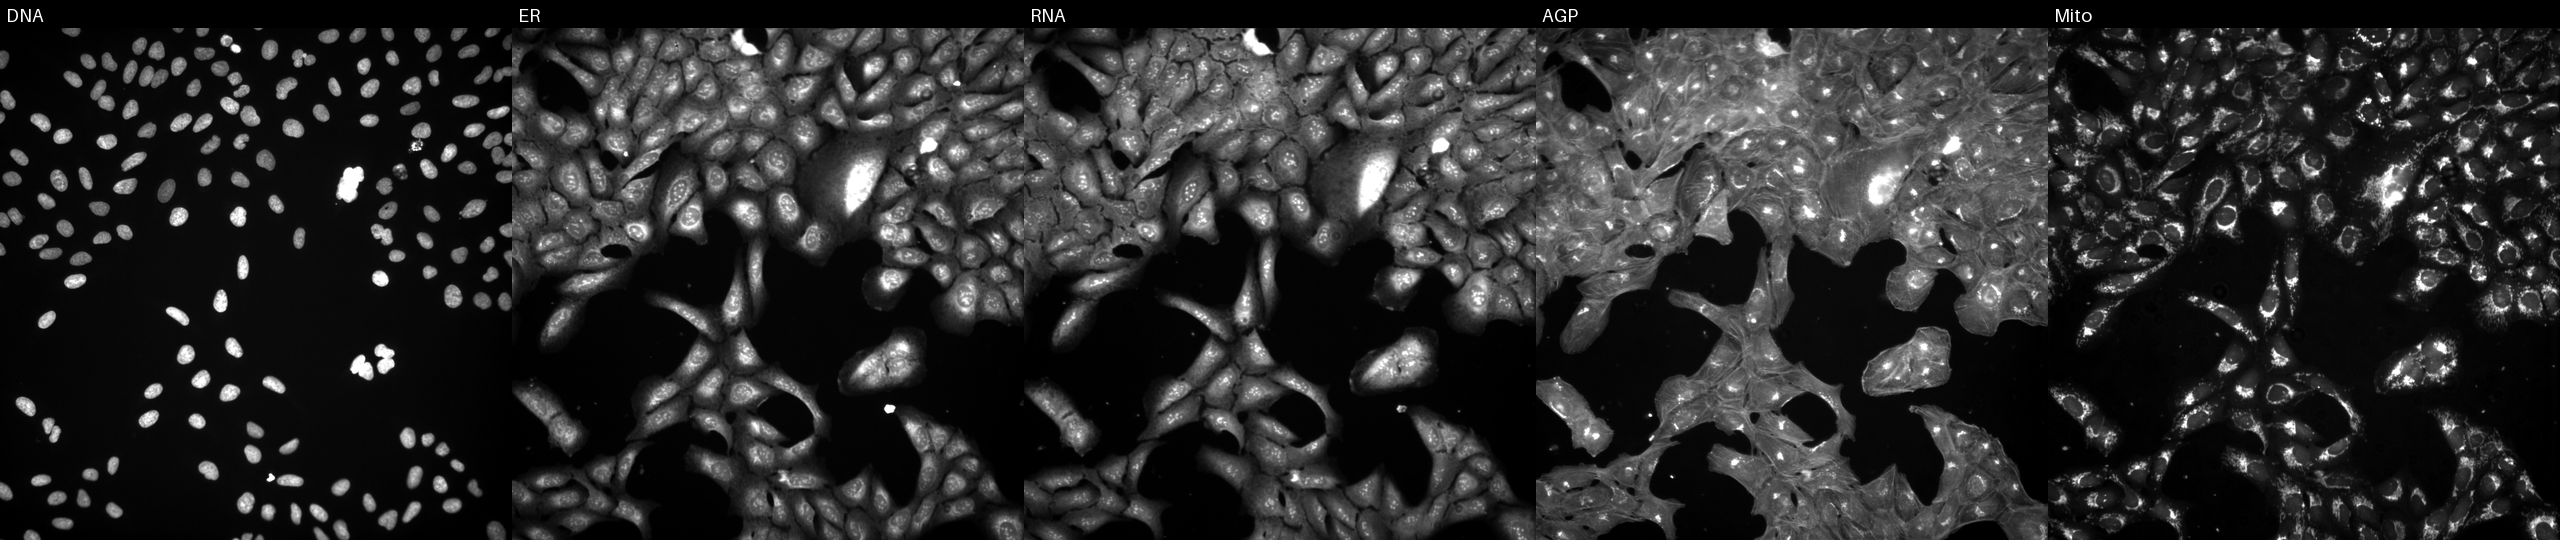
U2OS cells, Cell Painting assay, exposed to a small-molecule compound (InChIKey HYLVCRKJBHXZSU-UHFFFAOYSA-N) [SMILES: N#CC1C(=N)Oc2c(c(=O)oc3ccccc23)C1c1cccc(O)c1] (JUMP id JCP2022_033451). From left to right: Hoechst 33342, concanavalin A, SYTO 14, phalloidin and WGA, MitoTracker. Each panel is percentile-stretched 16-bit fluorescence. Source 3, plate BR5867a3, well F11.